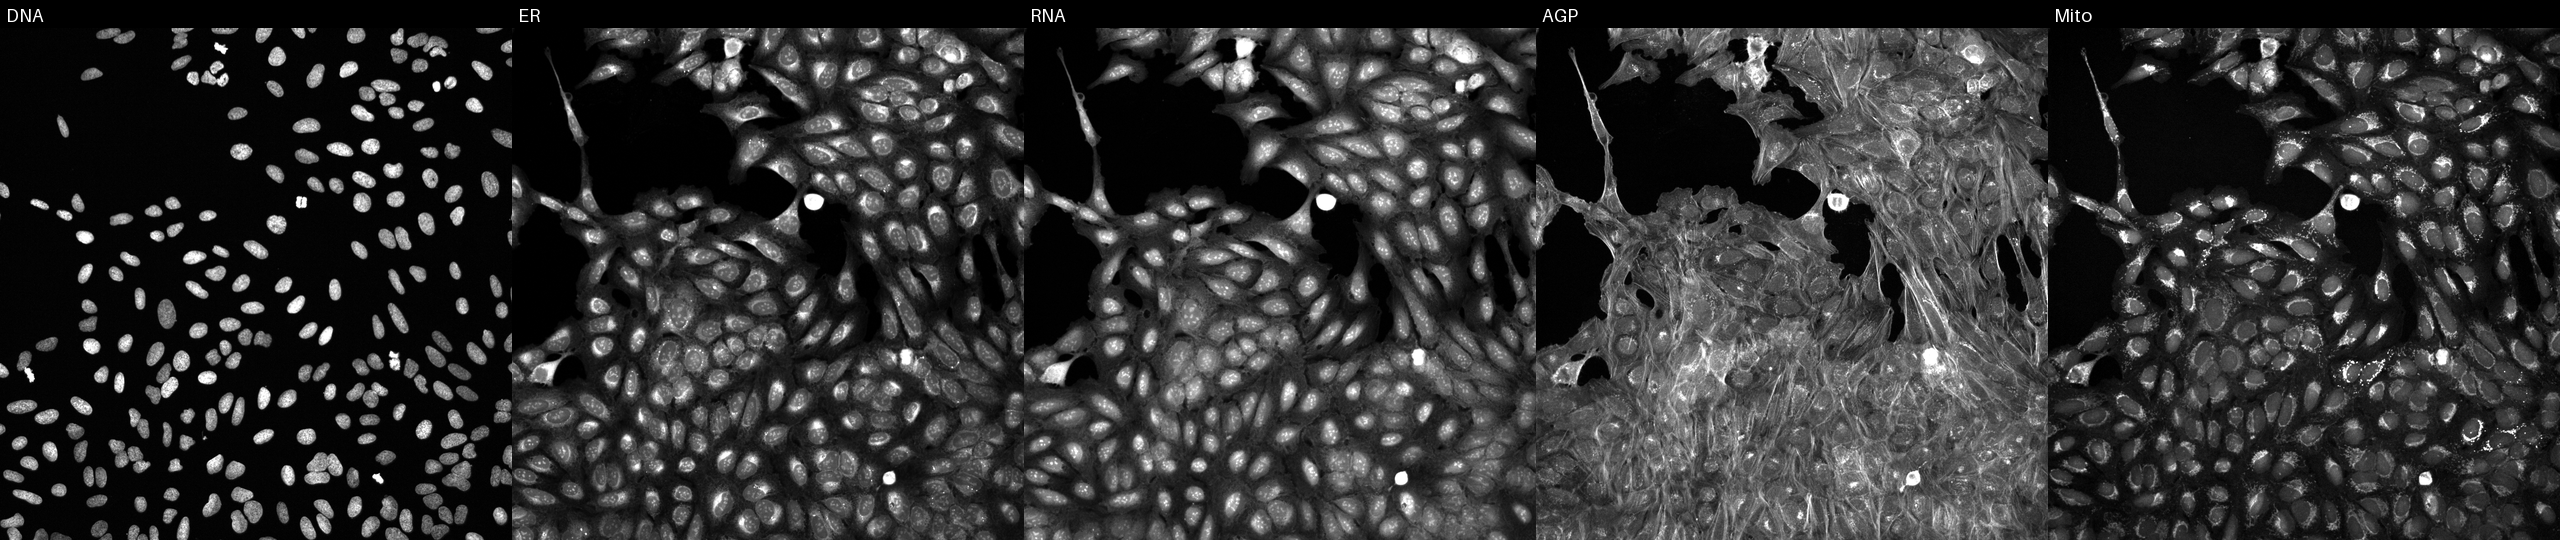
Panels show, left to right, Hoechst 33342, concanavalin A, SYTO 14, phalloidin and WGA, MitoTracker. U2OS osteosarcoma cells treated with a small-molecule compound (InChIKey HJYYPODYNSCCOU-UHFFFAOYSA-N) [SMILES: COC1C=COC2(C)Oc3c(C)c(O)c4c(O)c(cc(O)c4c3C2=O)NC(=O)C(C)=CC=CC(C)C(O)C(C)C(O)C(C)C(OC(C)=O)C1C]. Cell Painting assay, JUMP-CP dataset.